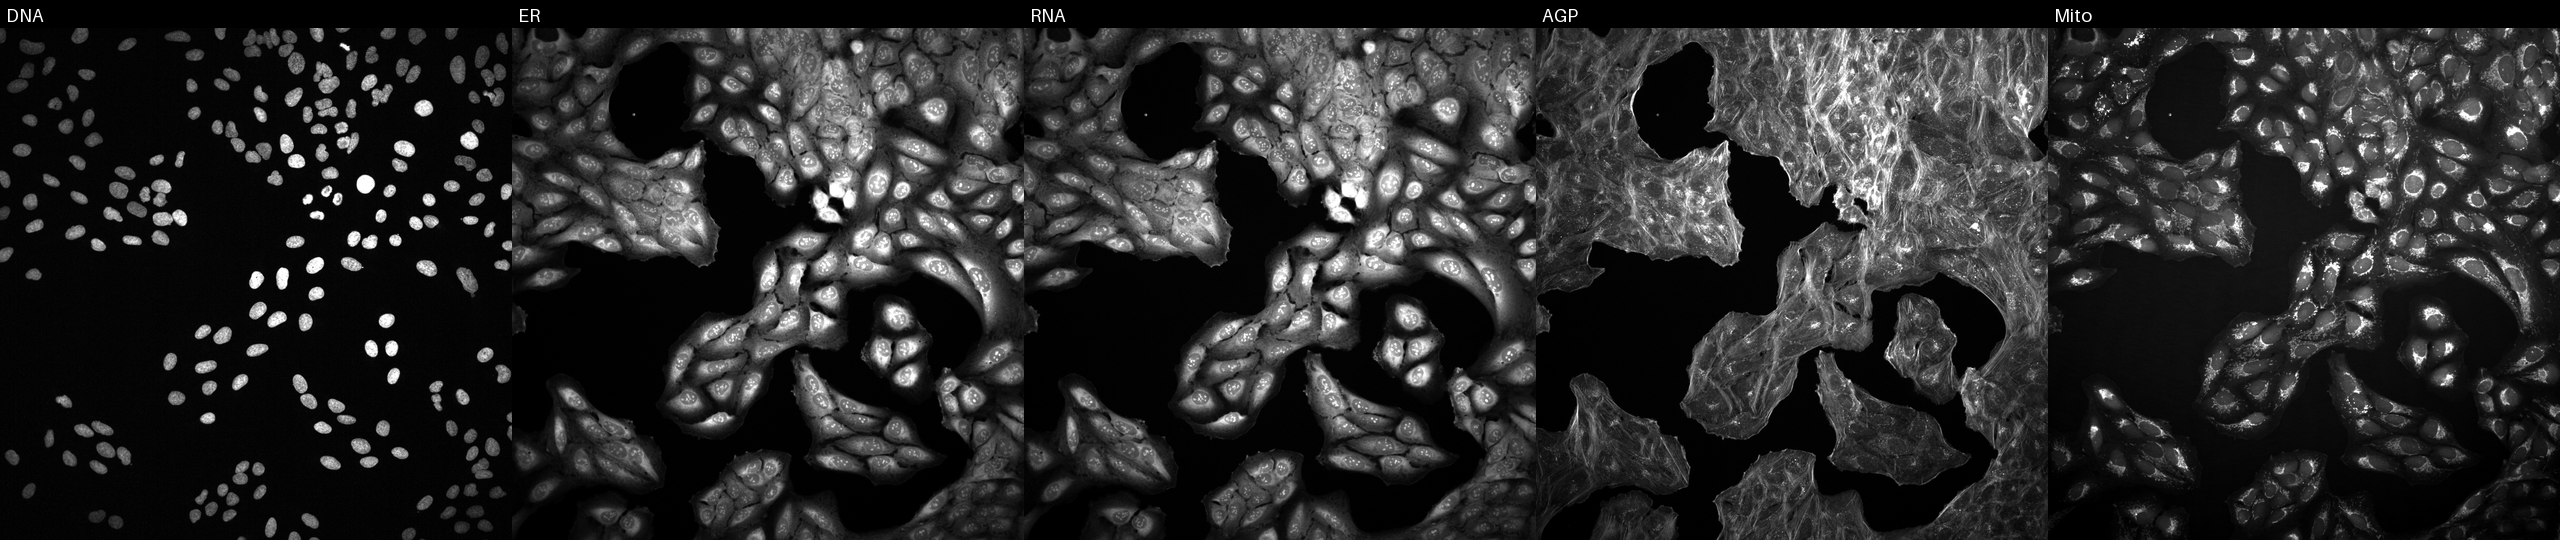
U2OS cells, Cell Painting assay, perturbed with a small-molecule compound (JUMP id JCP2022_076523). From left to right: DNA, ER, RNA, AGP, and Mito. Each panel is percentile-stretched 16-bit fluorescence.